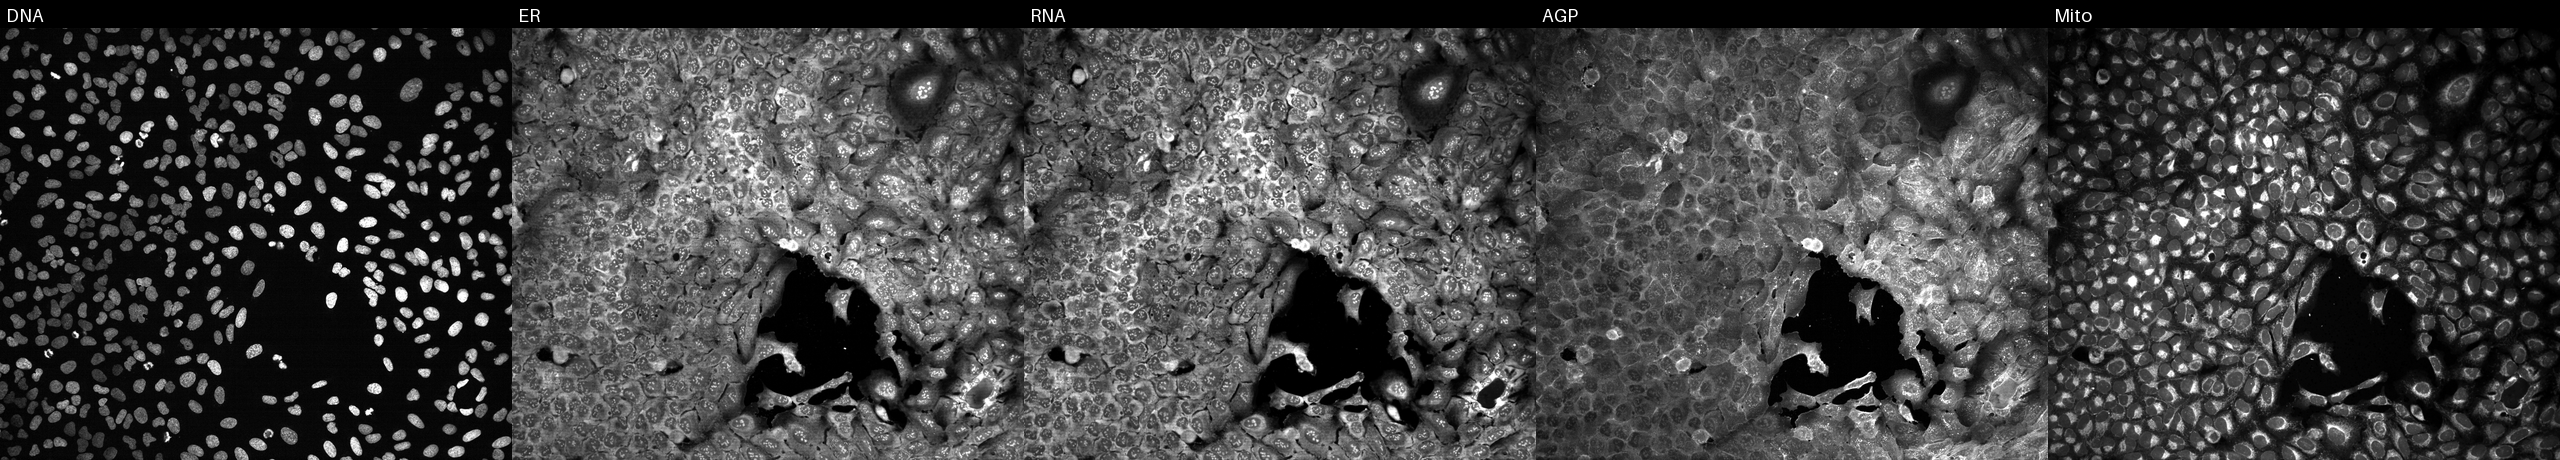
Channels (left→right): DNA, ER, RNA, AGP, and Mito. U2OS osteosarcoma cells with ADAMTS7 knocked out by CRISPR. Cell Painting assay, JUMP-CP dataset. Source 13, plate CP-CC9-R6-19, well I04.